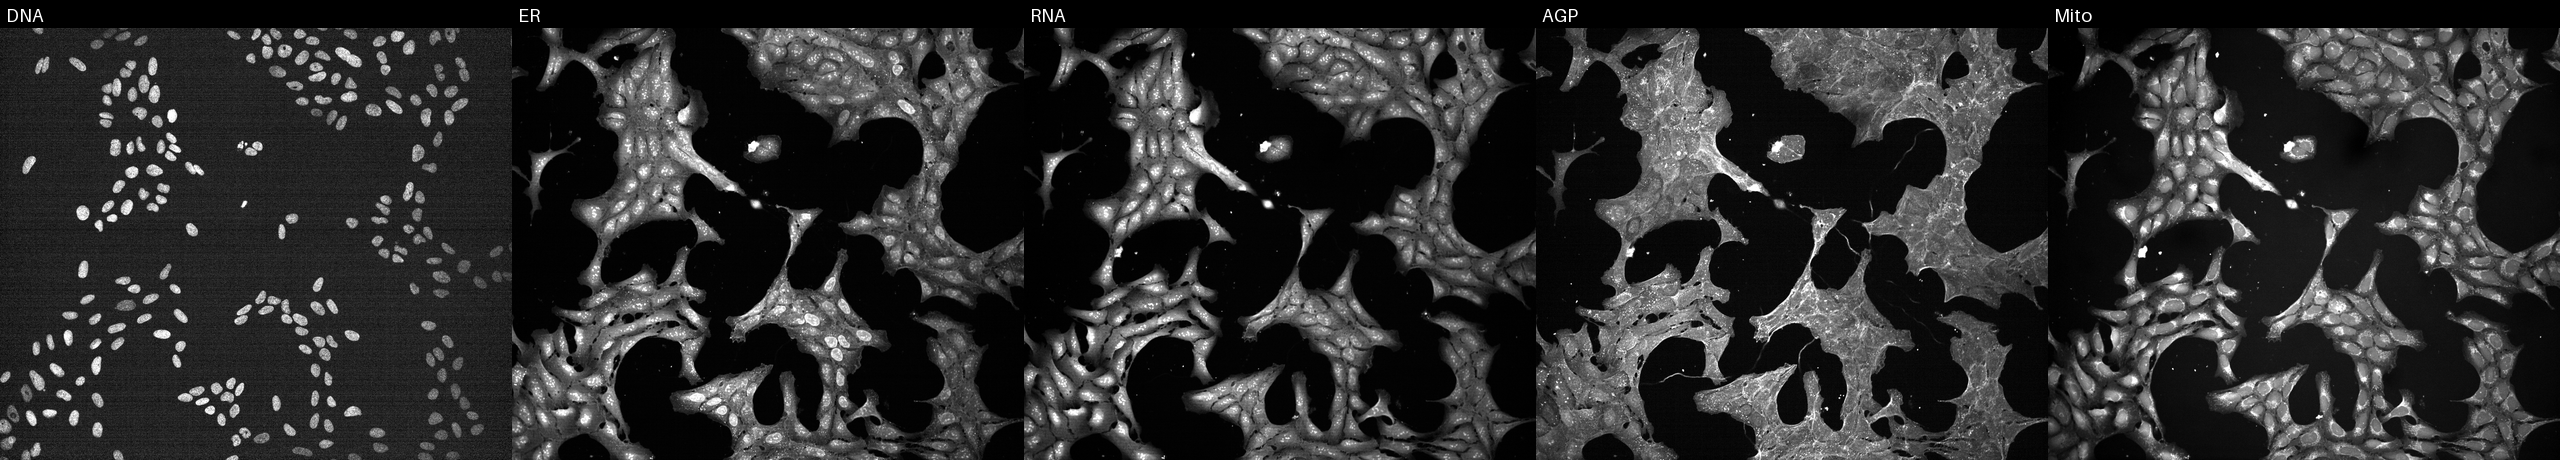
Channels (left→right): DNA (nuclei); ER (endoplasmic reticulum); RNA (nucleoli and cytoplasmic RNA); AGP (actin cytoskeleton, Golgi, and plasma membrane); Mito (mitochondria). U2OS osteosarcoma cells treated with a small-molecule compound [SMILES: Cc1ccc(N=c2nc(N(C)c3ccc4c(C)n(C)nc4c3)cc[nH]2)cc1S(N)(=O)=O] (JUMP id JCP2022_013455). Cell Painting assay, JUMP-CP dataset.